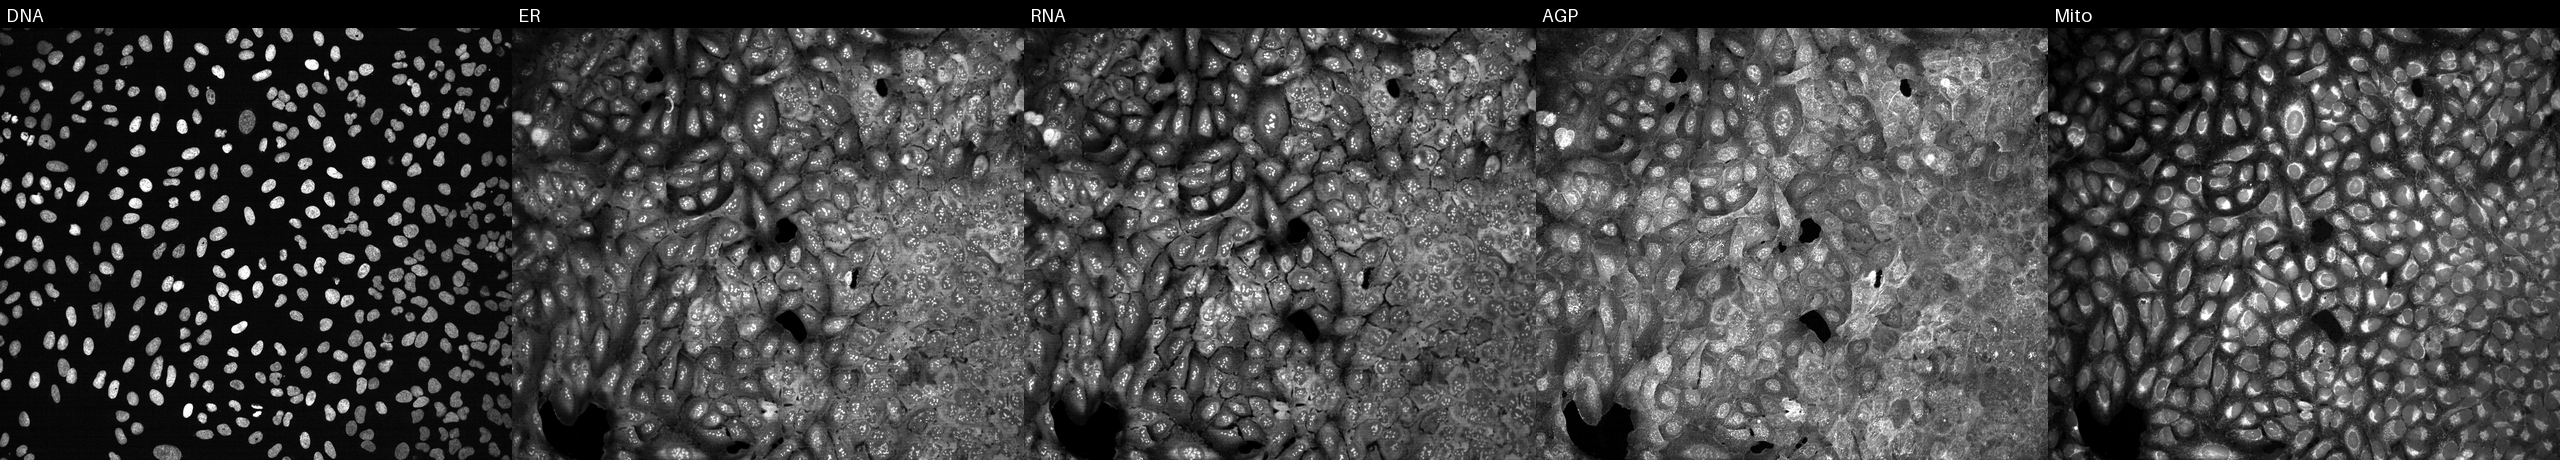
Five-channel Cell Painting image of U2OS cells following CRISPR knockout of G3BP1. Panels show, left to right, Hoechst 33342, concanavalin A, SYTO 14, phalloidin and WGA, MitoTracker.